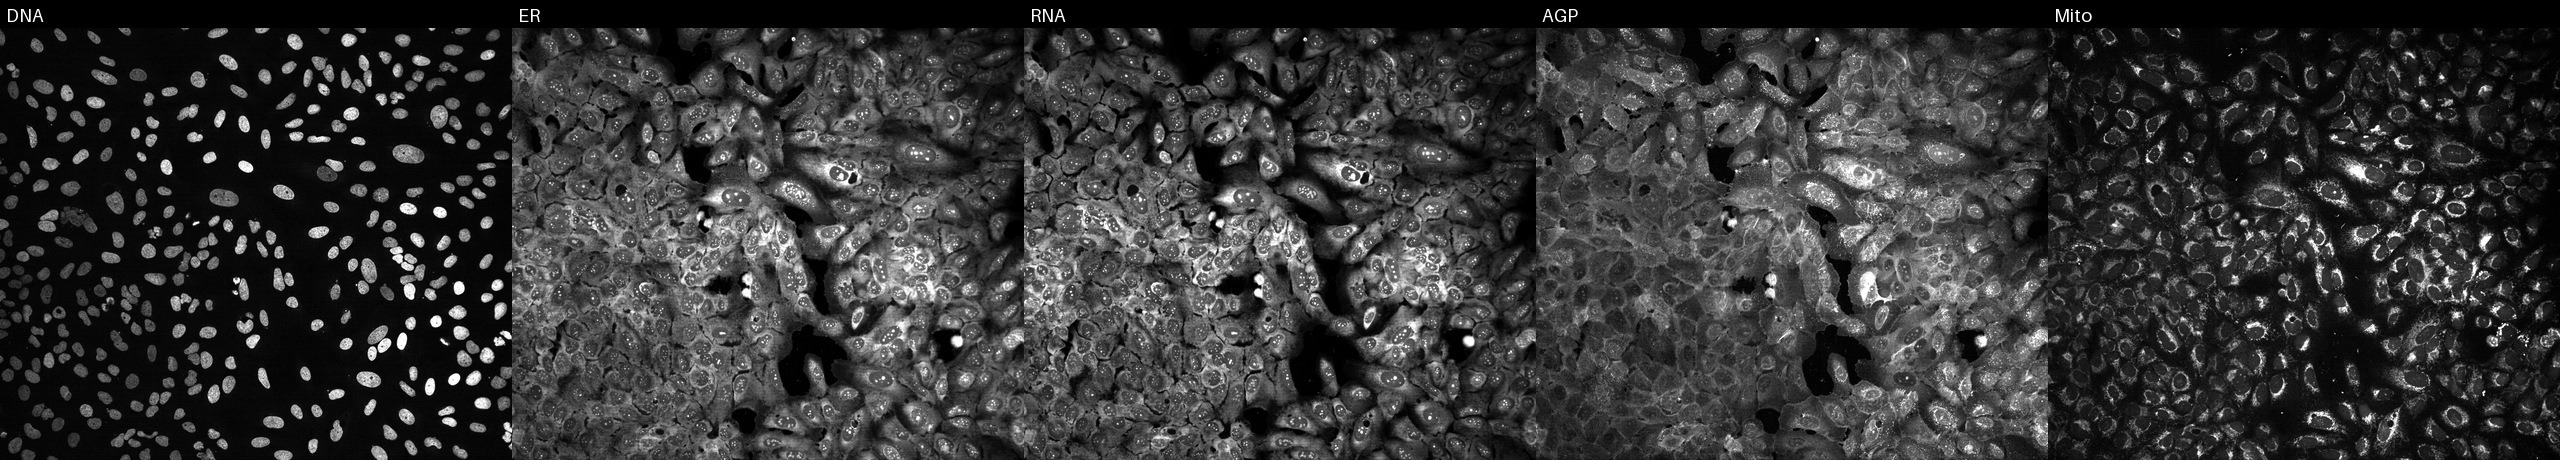
JUMP Cell Painting — CRISPR plate. U2OS cells with POLR1C knocked out by CRISPR. From left to right: DNA, ER, RNA, AGP, and Mito.